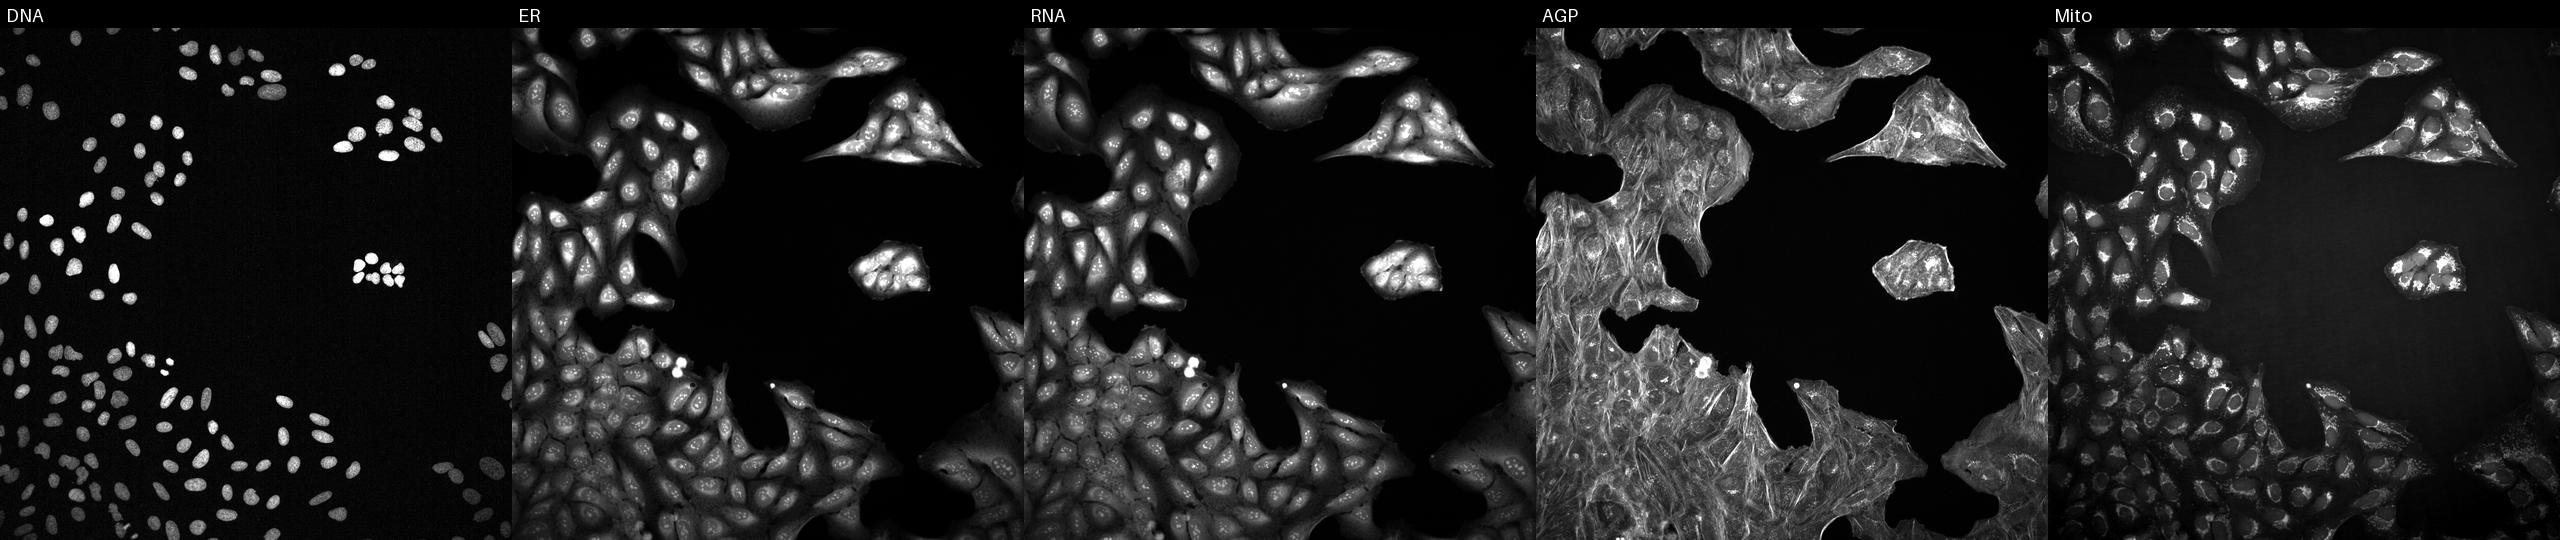
This image strip shows the five Cell Painting channels for a single field of U2OS cells exposed to a small-molecule compound (InChIKey PWKSKIMOESPYIA-UHFFFAOYSA-N). Panels show, left to right, DNA (nuclei); ER (endoplasmic reticulum); RNA (nucleoli and cytoplasmic RNA); AGP (actin cytoskeleton, Golgi, and plasma membrane); Mito (mitochondria).